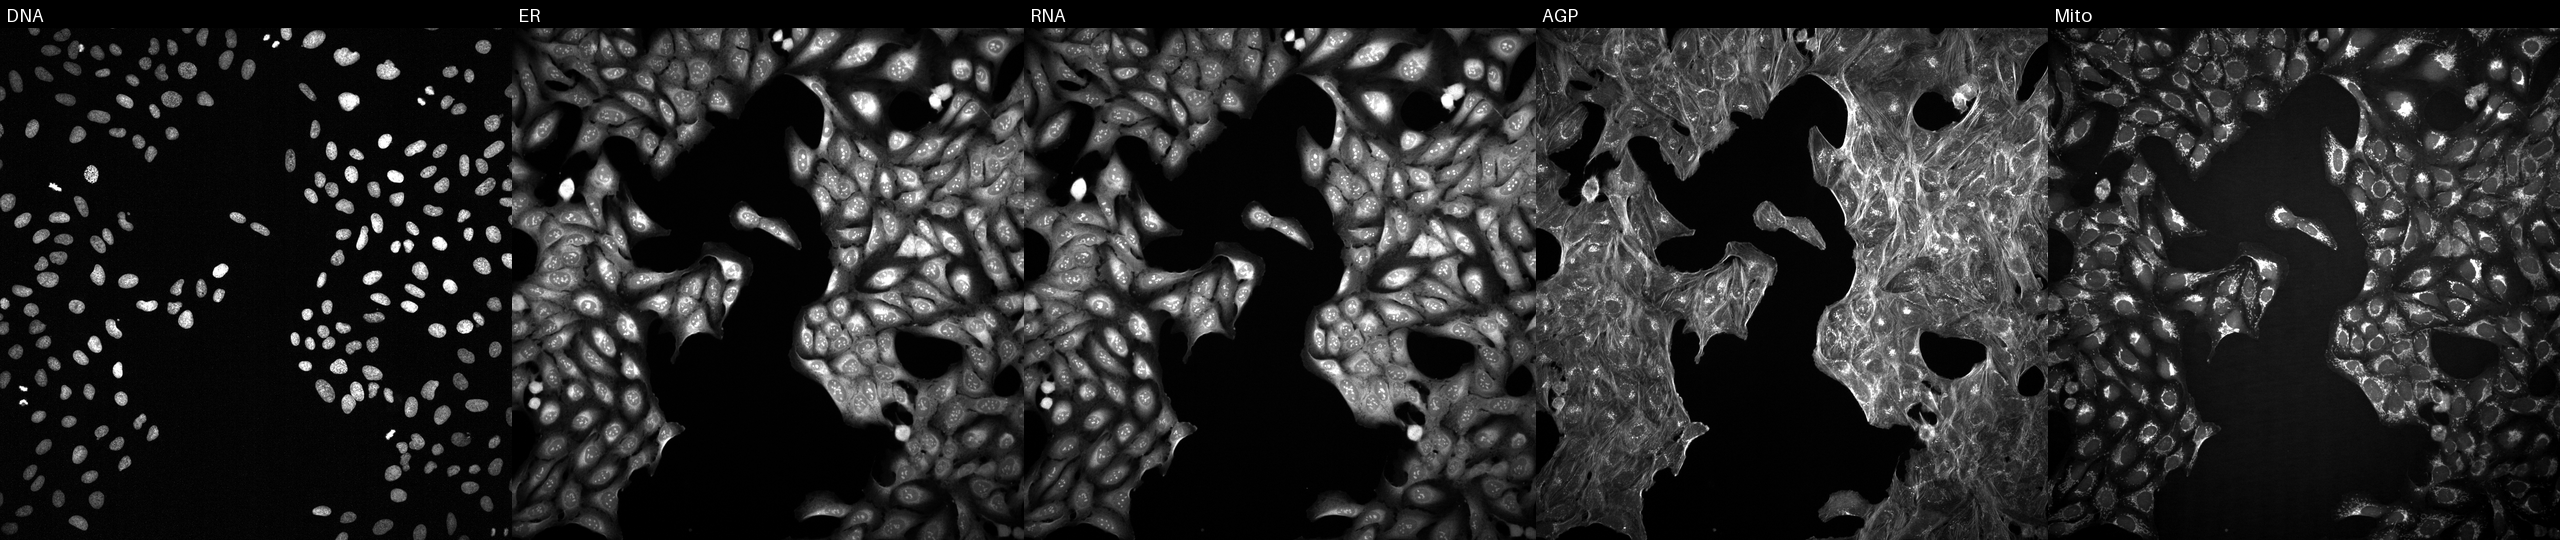
High-content fluorescence microscopy (Cell Painting). Cell line: U2OS. Perturbation: exposed to a small-molecule compound (InChIKey HULPONUAINYLQQ-UHFFFAOYSA-N). Channels (left→right): DNA (nuclei); ER (endoplasmic reticulum); RNA (nucleoli and cytoplasmic RNA); AGP (actin cytoskeleton, Golgi, and plasma membrane); Mito (mitochondria). Source 2, plate 1053600674, well I18.